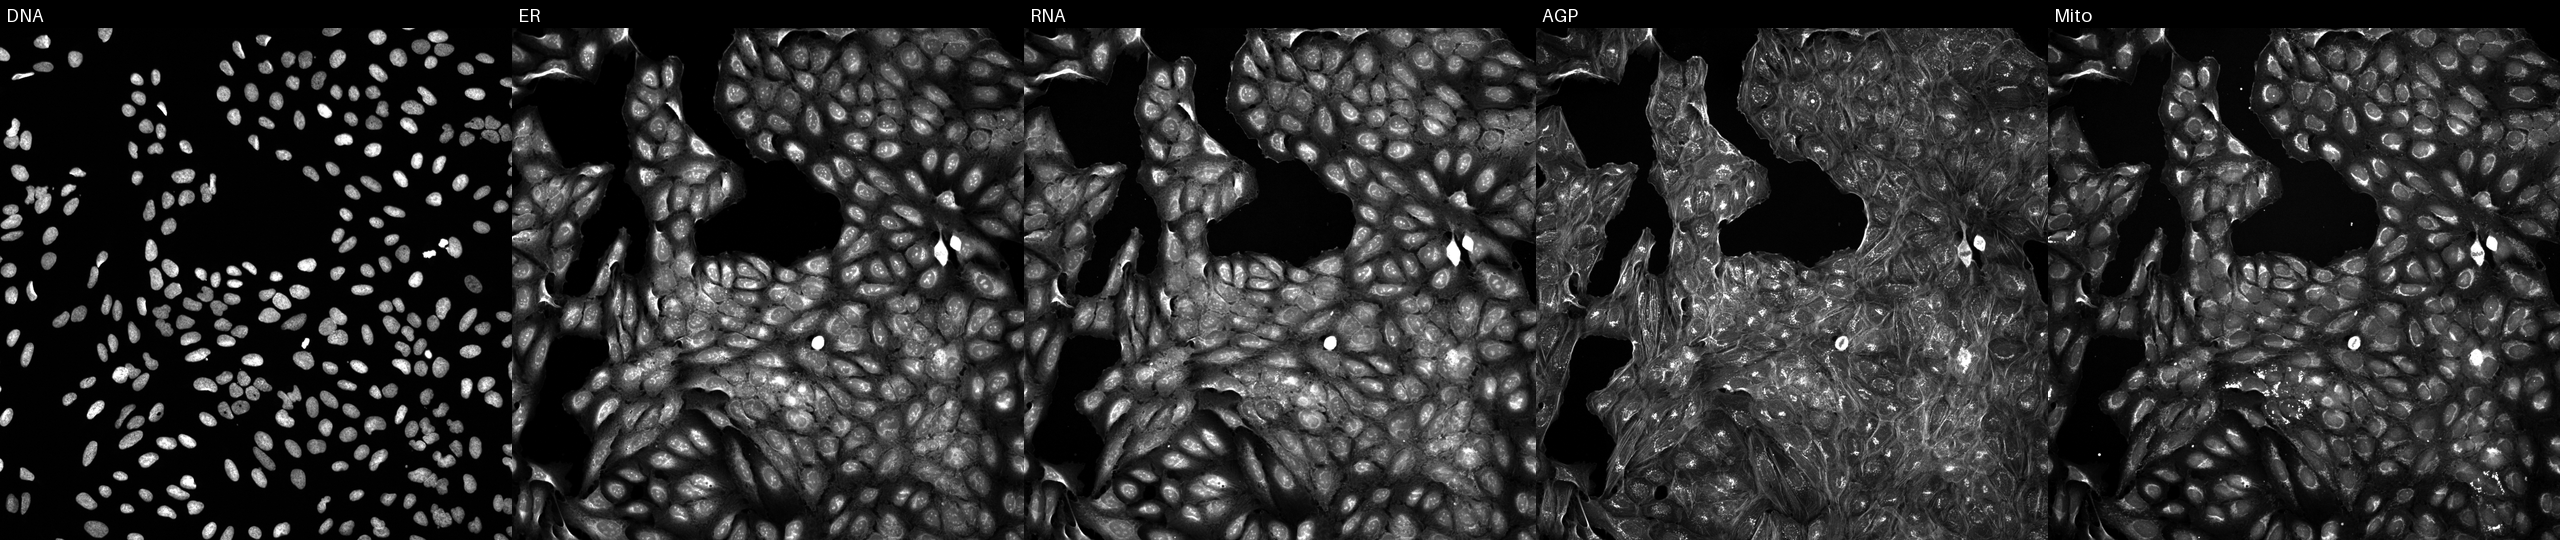
Five-channel Cell Painting image of U2OS cells treated with a small-molecule compound. Channels (left→right): Hoechst 33342, concanavalin A, SYTO 14, phalloidin and WGA, MitoTracker. Source 5, plate APTJUM106, well B08.